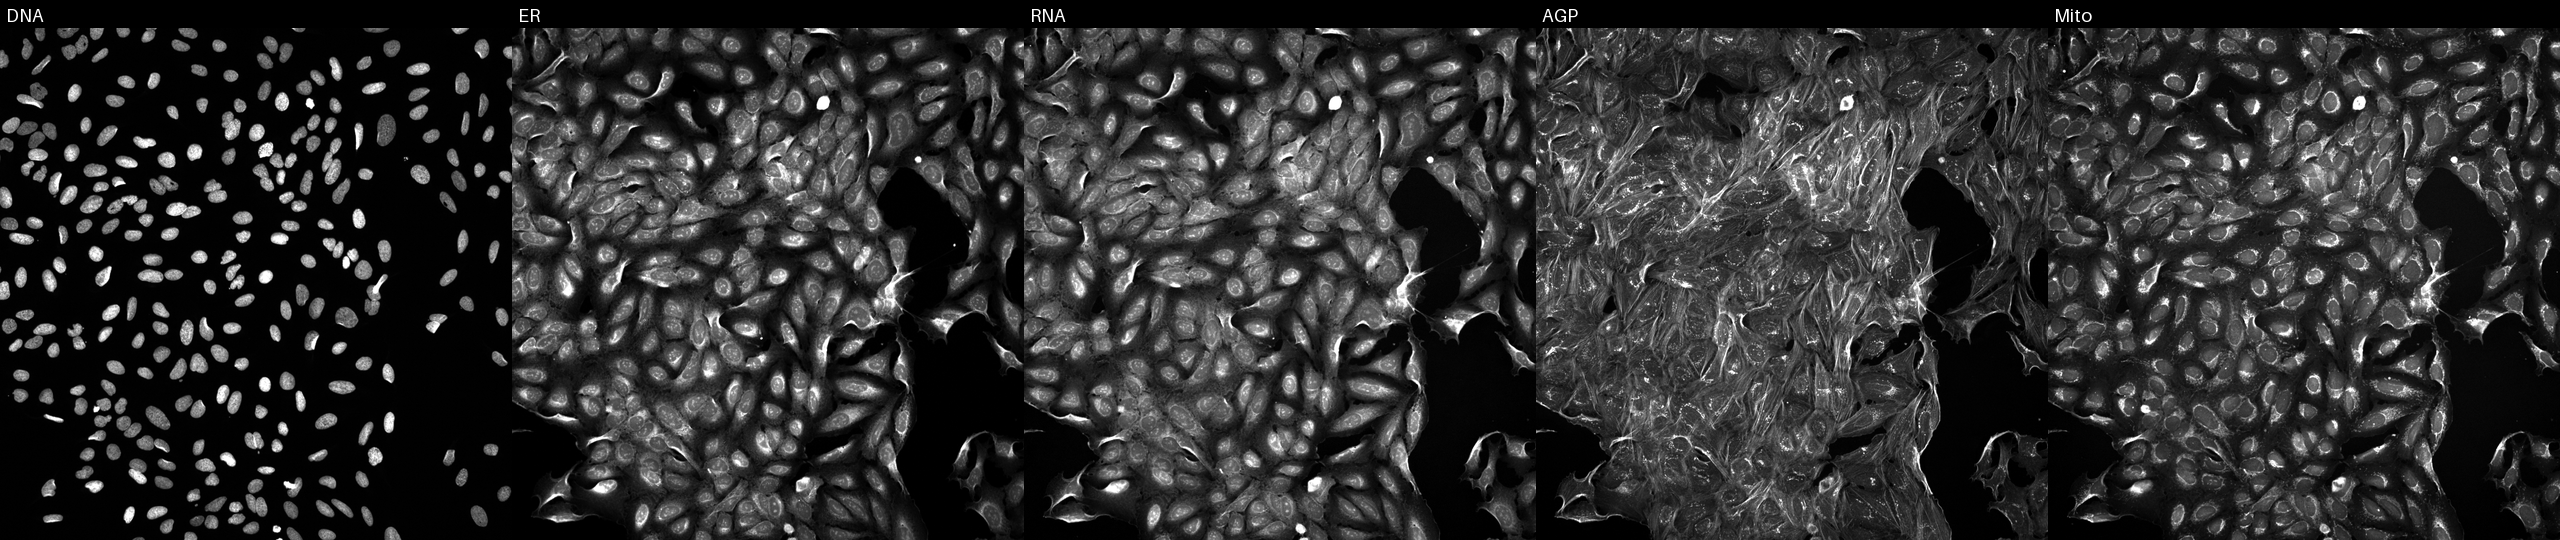
Five-channel Cell Painting image of U2OS cells treated with a small-molecule compound (InChIKey AFJRDFWMXUECEW-UHFFFAOYSA-N). Channels (left→right): DNA, ER, RNA, AGP, and Mito.